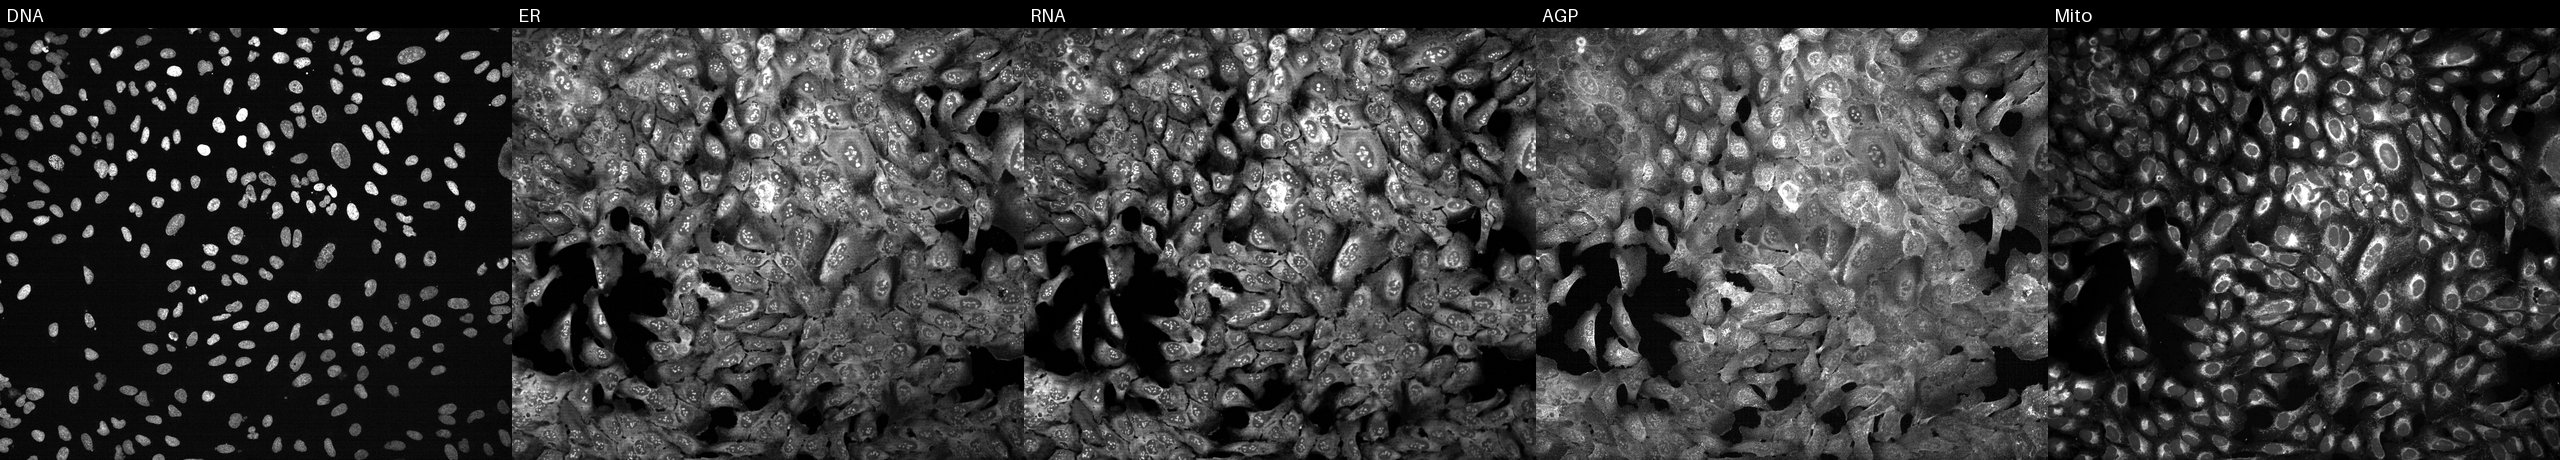
JUMP Cell Painting — CRISPR plate. U2OS cells CRISPR-edited to disrupt EEF1D. Panels show, left to right, DNA (nuclei); ER (endoplasmic reticulum); RNA (nucleoli and cytoplasmic RNA); AGP (actin cytoskeleton, Golgi, and plasma membrane); Mito (mitochondria).